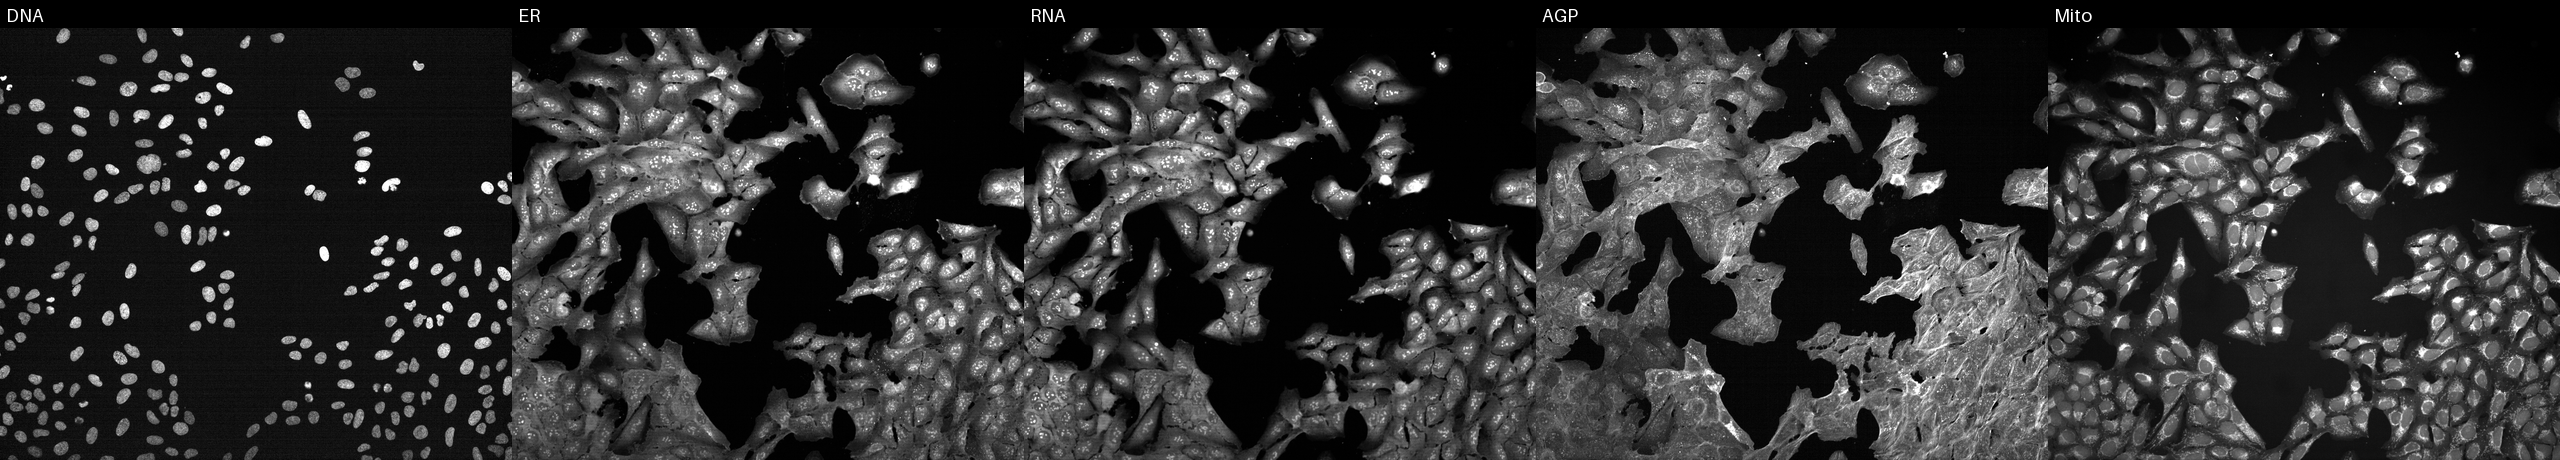
Five-channel Cell Painting image of U2OS cells treated with a small-molecule compound (InChIKey DTGLZDAWLRGWQN-UHFFFAOYSA-N). From left to right: Hoechst 33342, concanavalin A, SYTO 14, phalloidin and WGA, MitoTracker.